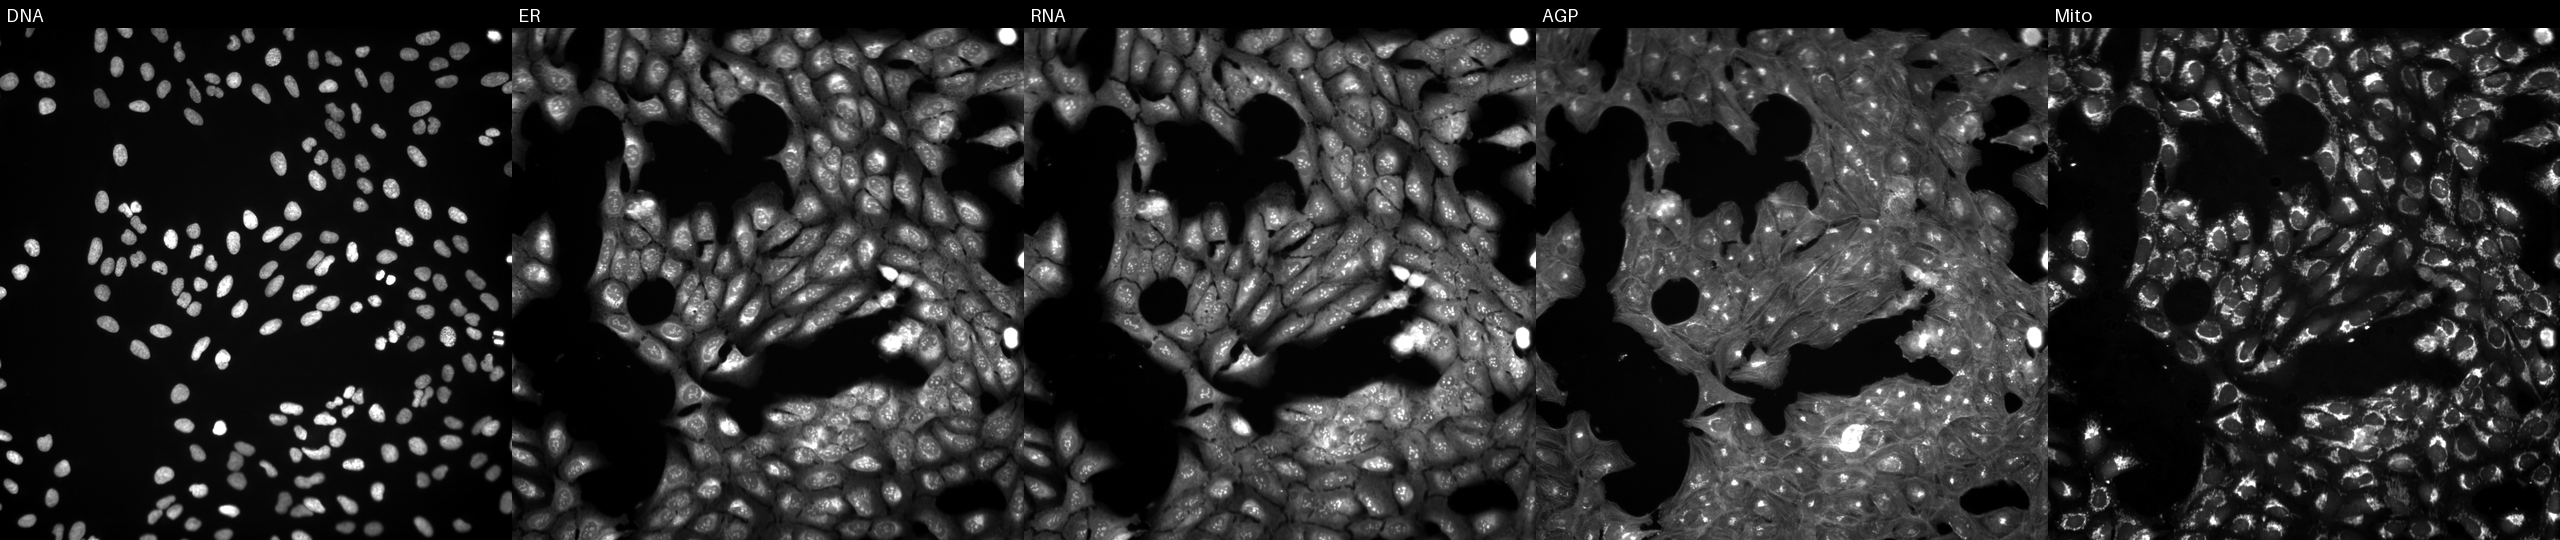
U2OS cells, Cell Painting assay, treated with a small-molecule compound (InChIKey FBSIBUJZILJXAL-UHFFFAOYSA-N) (JUMP id JCP2022_019609). The five panels, left to right, show DNA (nuclei); ER (endoplasmic reticulum); RNA (nucleoli and cytoplasmic RNA); AGP (actin cytoskeleton, Golgi, and plasma membrane); Mito (mitochondria). Each panel is percentile-stretched 16-bit fluorescence.